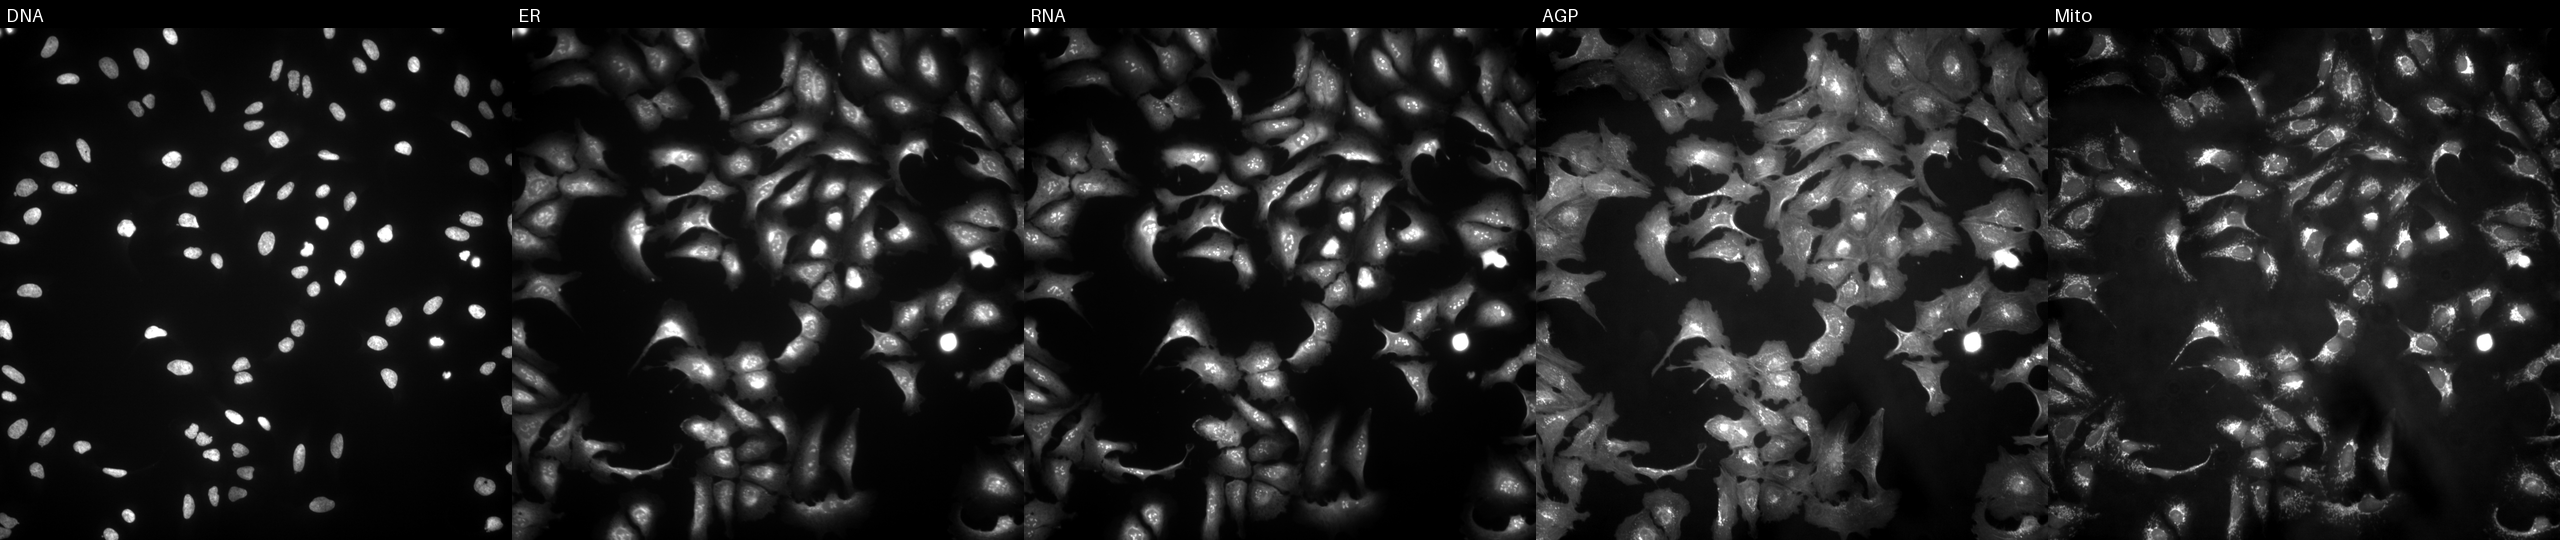
U2OS cells, Cell Painting assay, transduced with an ORF construct for STK38L (JUMP id JCP2022_907315). Panels show, left to right, DNA, ER, RNA, AGP, and Mito. Each panel is percentile-stretched 16-bit fluorescence.